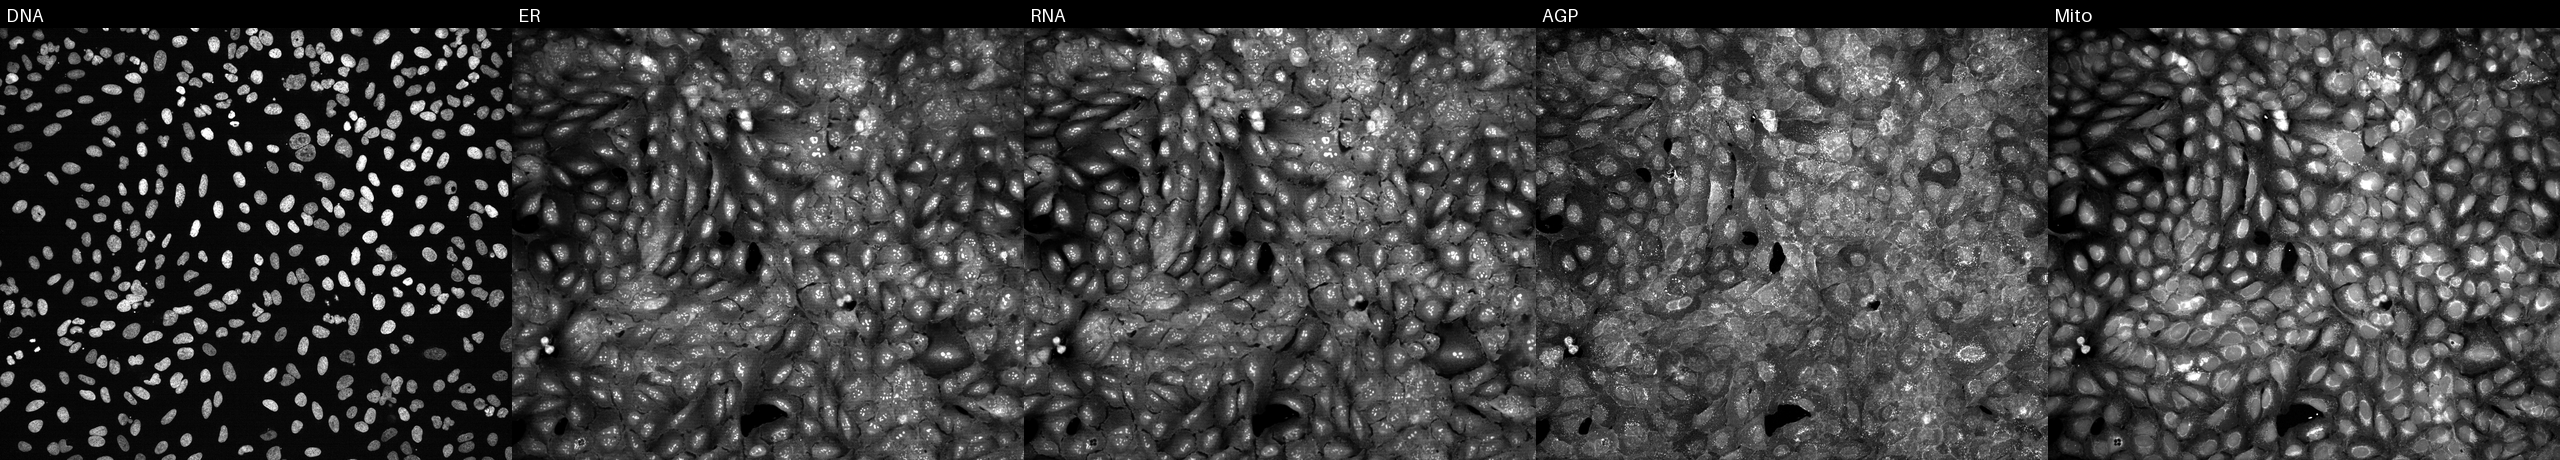
Five-channel Cell Painting image of U2OS cells following CRISPR knockout of GHR. Channels (left→right): Hoechst 33342, concanavalin A, SYTO 14, phalloidin and WGA, MitoTracker.